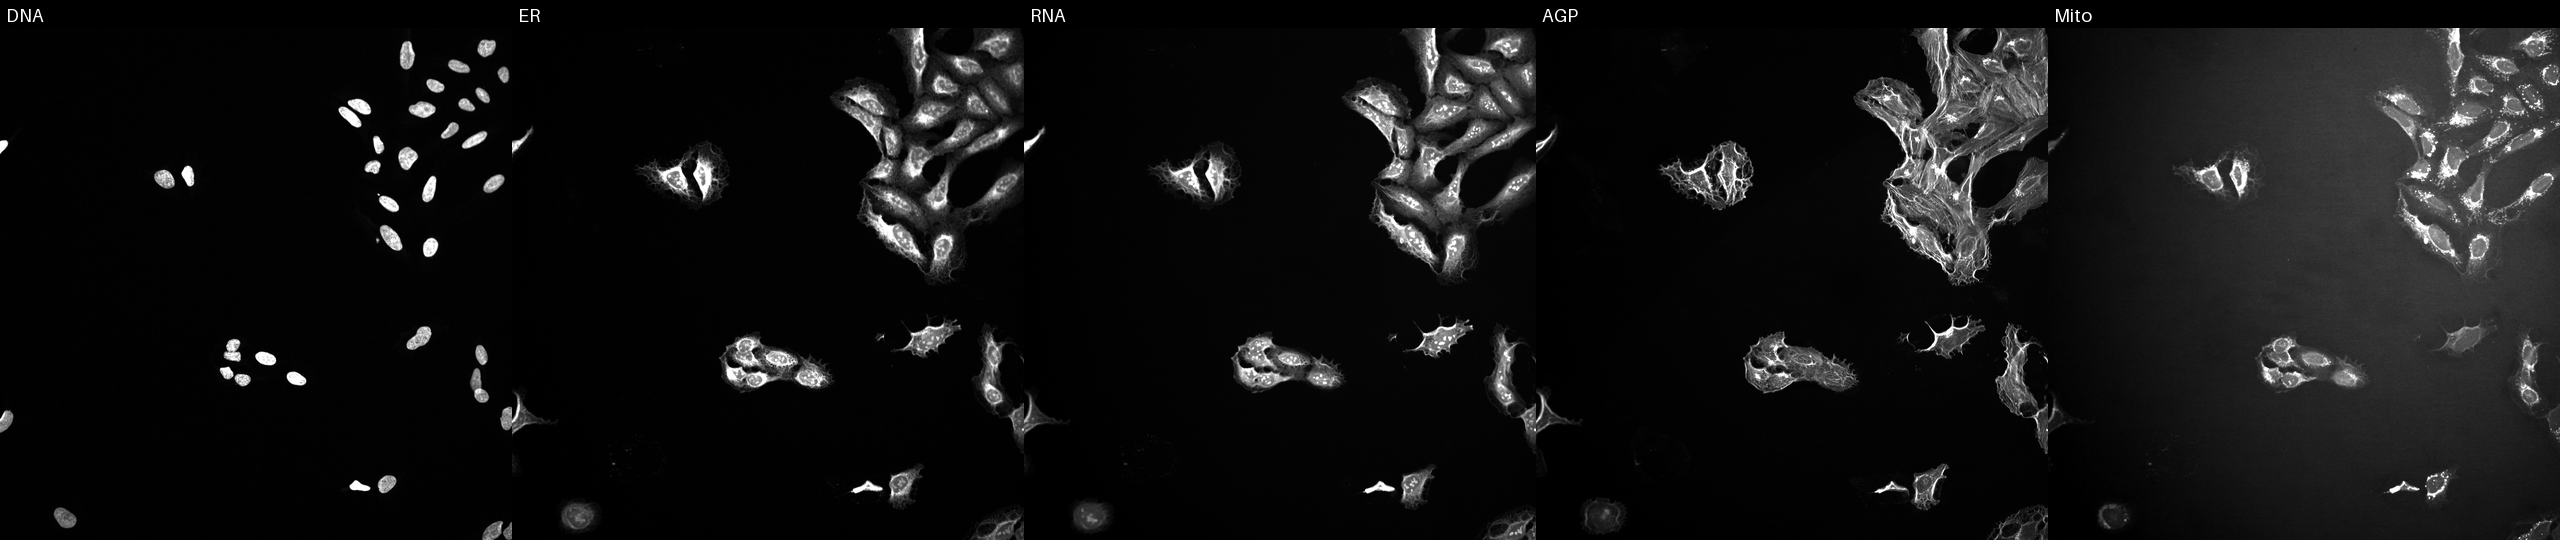
Five-channel Cell Painting image of U2OS cells perturbed with a small-molecule compound (InChIKey MAASHDQFQDDECQ-UHFFFAOYSA-N). Channels (left→right): DNA (nuclei); ER (endoplasmic reticulum); RNA (nucleoli and cytoplasmic RNA); AGP (actin cytoskeleton, Golgi, and plasma membrane); Mito (mitochondria).